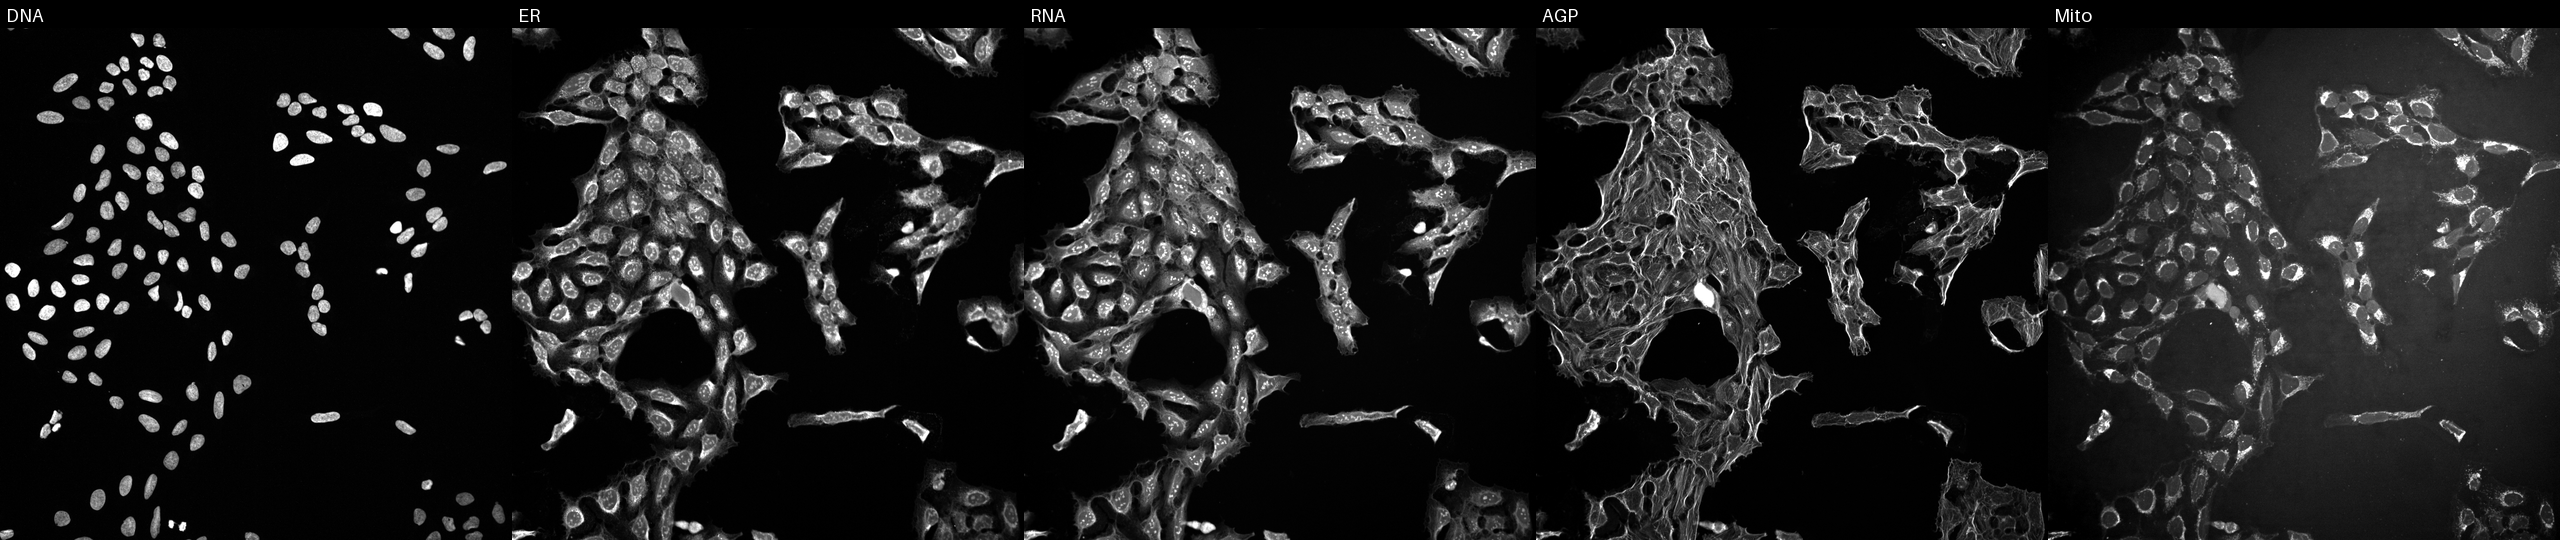
Five-channel Cell Painting image of U2OS cells treated with a small-molecule compound (InChIKey KJWGEXJCWCYEMI-UHFFFAOYSA-N) [SMILES: COC(=O)C1=C(C#N)N=C(C)C(C(=O)OC(C)C)C1c1cccc([N+](=O)[O-])c1] (JUMP id JCP2022_045105). Panels show, left to right, DNA (nuclei); ER (endoplasmic reticulum); RNA (nucleoli and cytoplasmic RNA); AGP (actin cytoskeleton, Golgi, and plasma membrane); Mito (mitochondria). Source 10, plate Dest210727-153003, well O14.